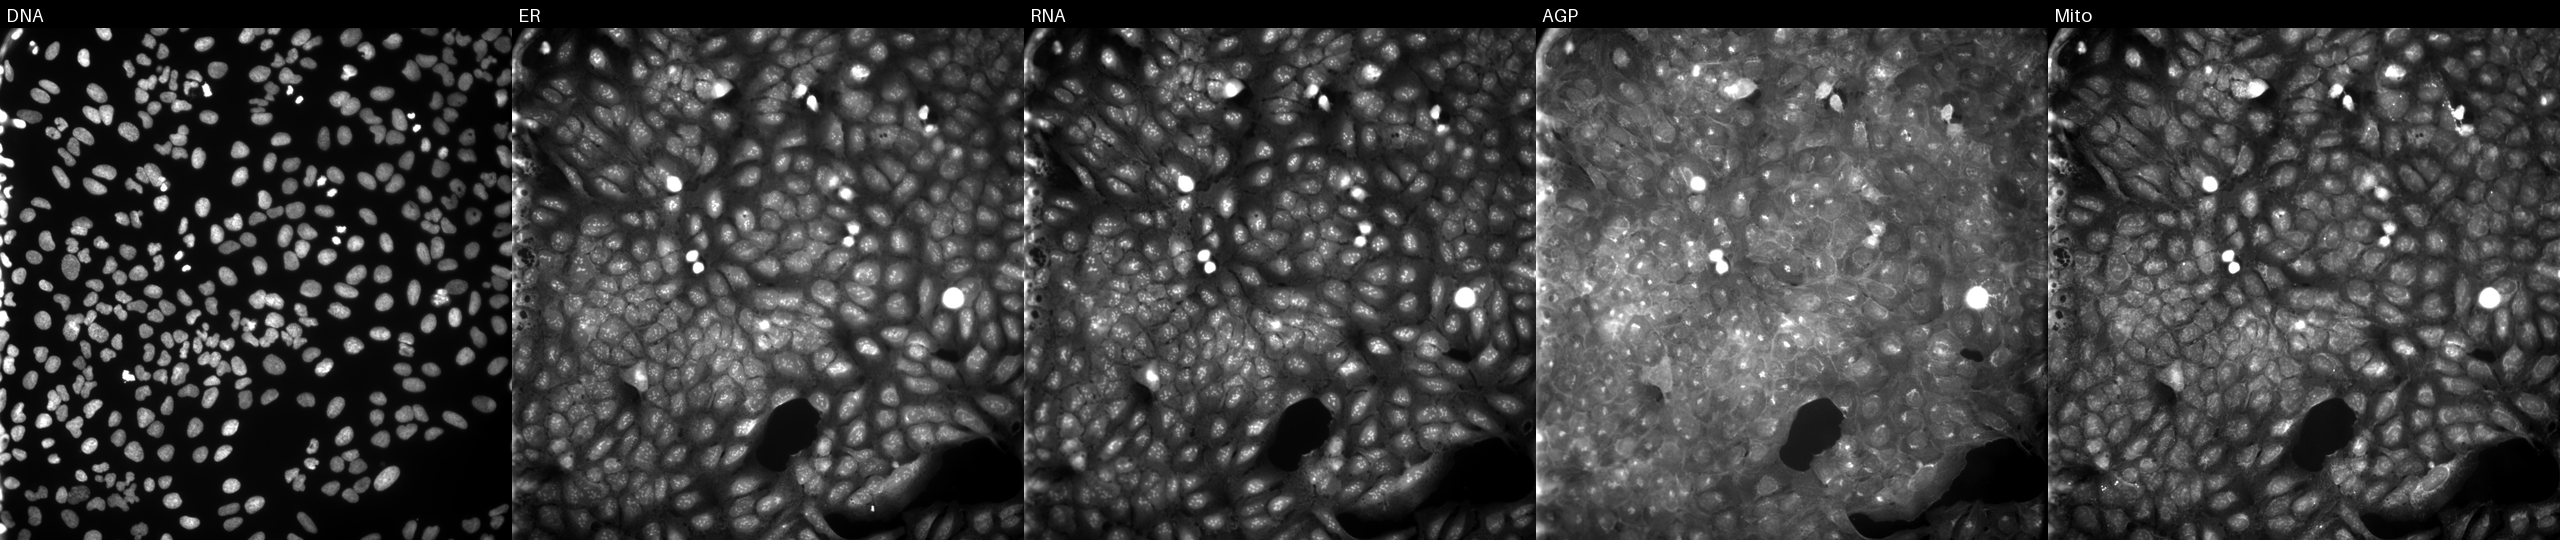
High-content fluorescence microscopy (Cell Painting). Cell line: U2OS. Perturbation: treated with a small-molecule compound. Panels show, left to right, DNA, ER, RNA, AGP, and Mito. Source 9, plate GR00003382, well S15.